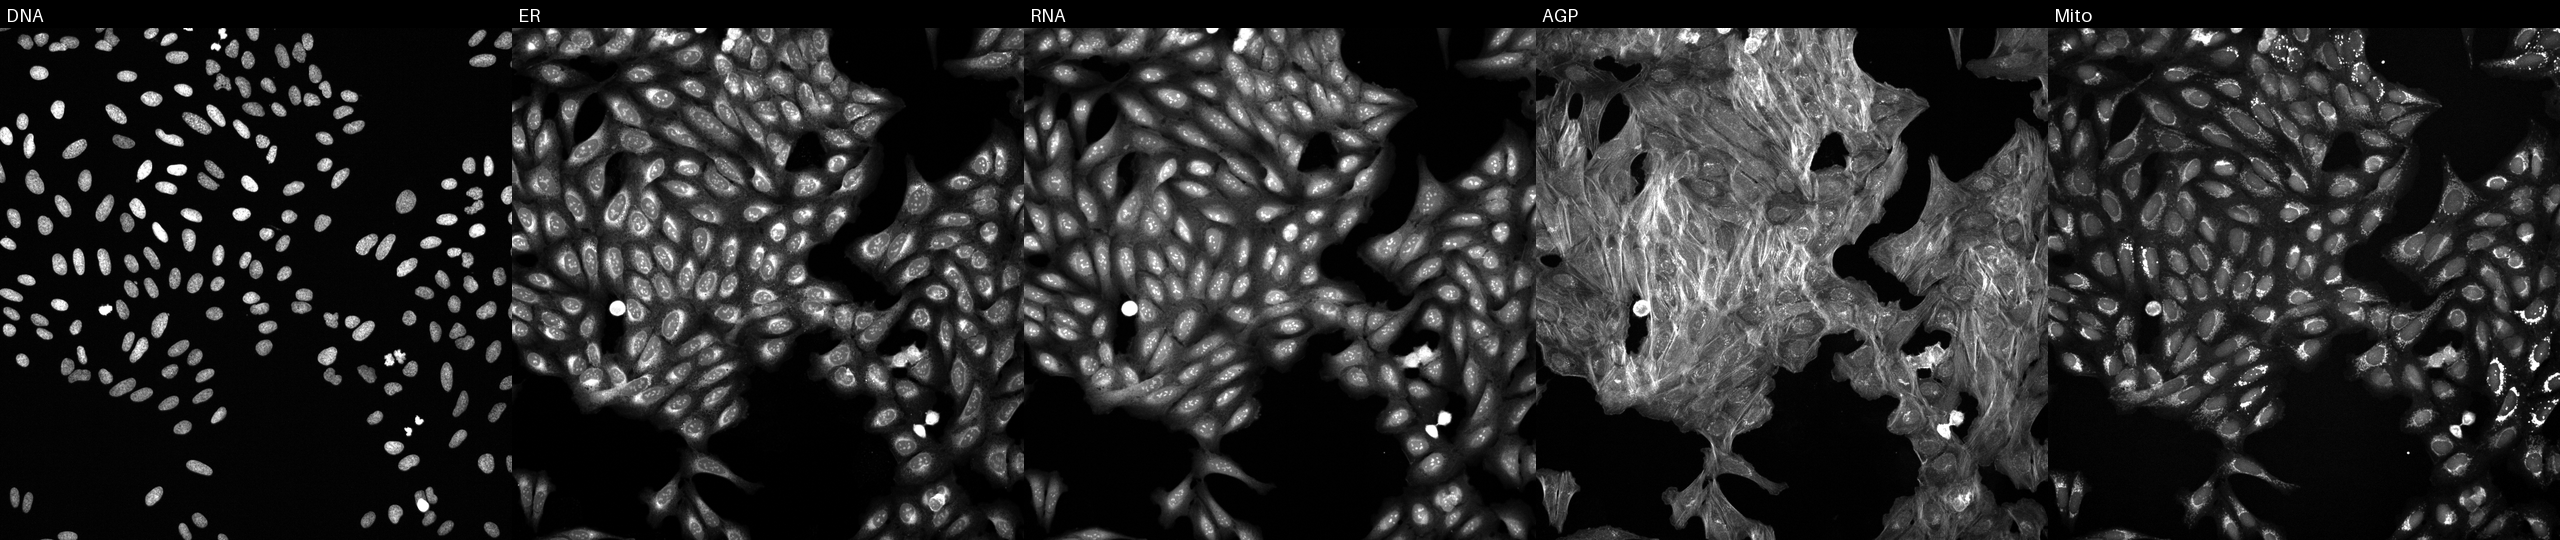
From left to right: DNA (nuclei); ER (endoplasmic reticulum); RNA (nucleoli and cytoplasmic RNA); AGP (actin cytoskeleton, Golgi, and plasma membrane); Mito (mitochondria). U2OS osteosarcoma cells exposed to a small-molecule compound (InChIKey ZESFDAKNYJQYKO-UHFFFAOYSA-N) (JUMP id JCP2022_112828). Cell Painting assay, JUMP-CP dataset.